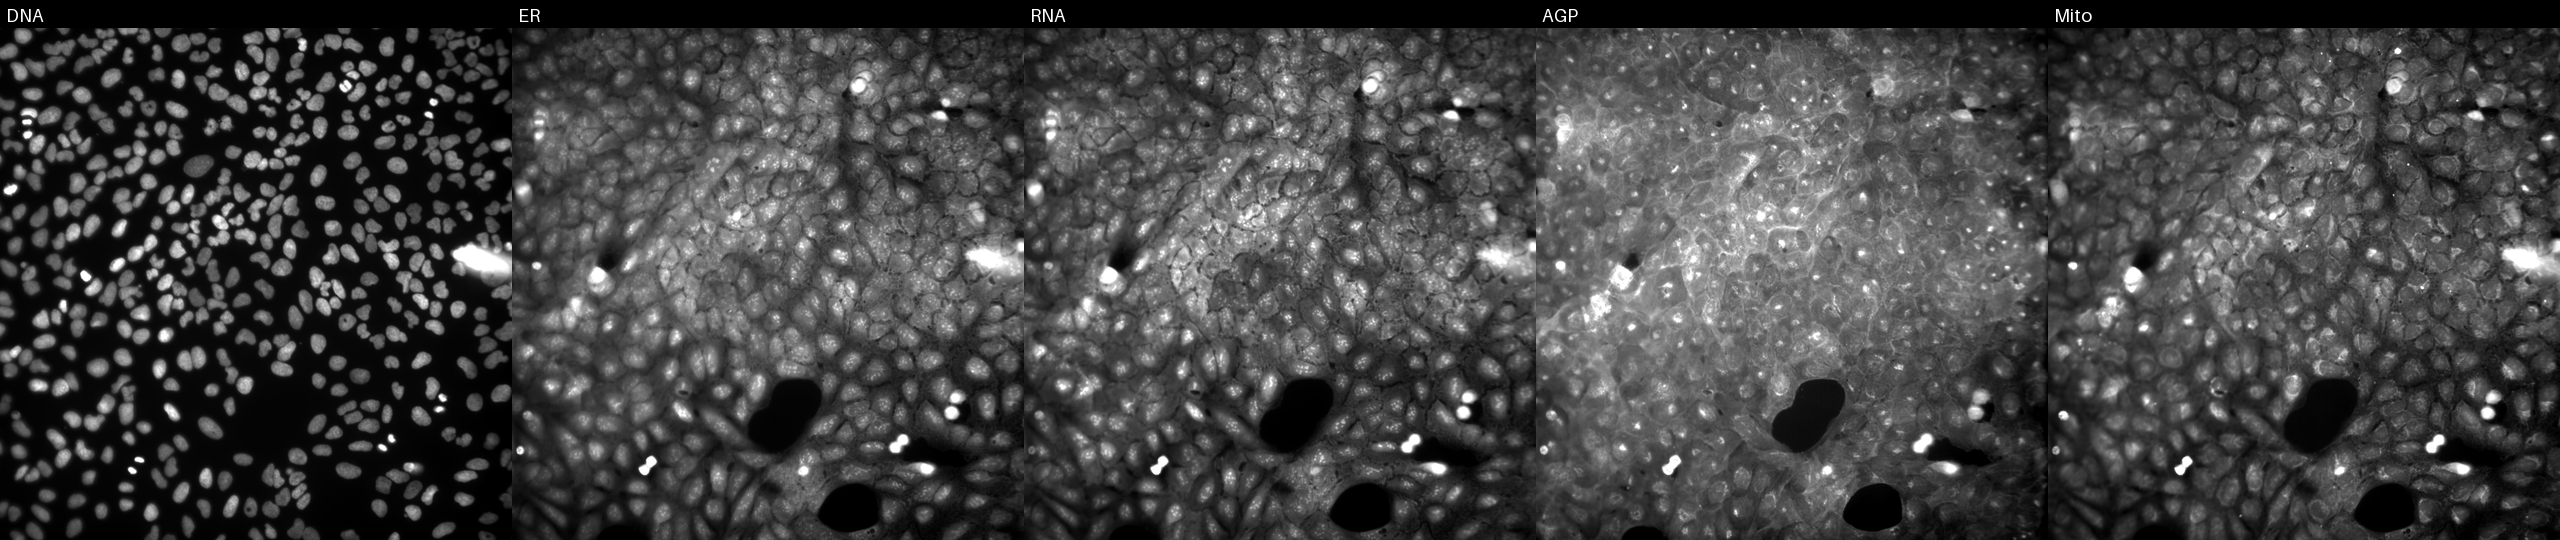
High-content fluorescence microscopy (Cell Painting). Cell line: U2OS. Perturbation: exposed to a small-molecule compound (InChIKey HBIZOHKSKDCHBV-UHFFFAOYSA-N). Channels (left→right): Hoechst 33342, concanavalin A, SYTO 14, phalloidin and WGA, MitoTracker. Source 9, plate GR00003382, well N46.